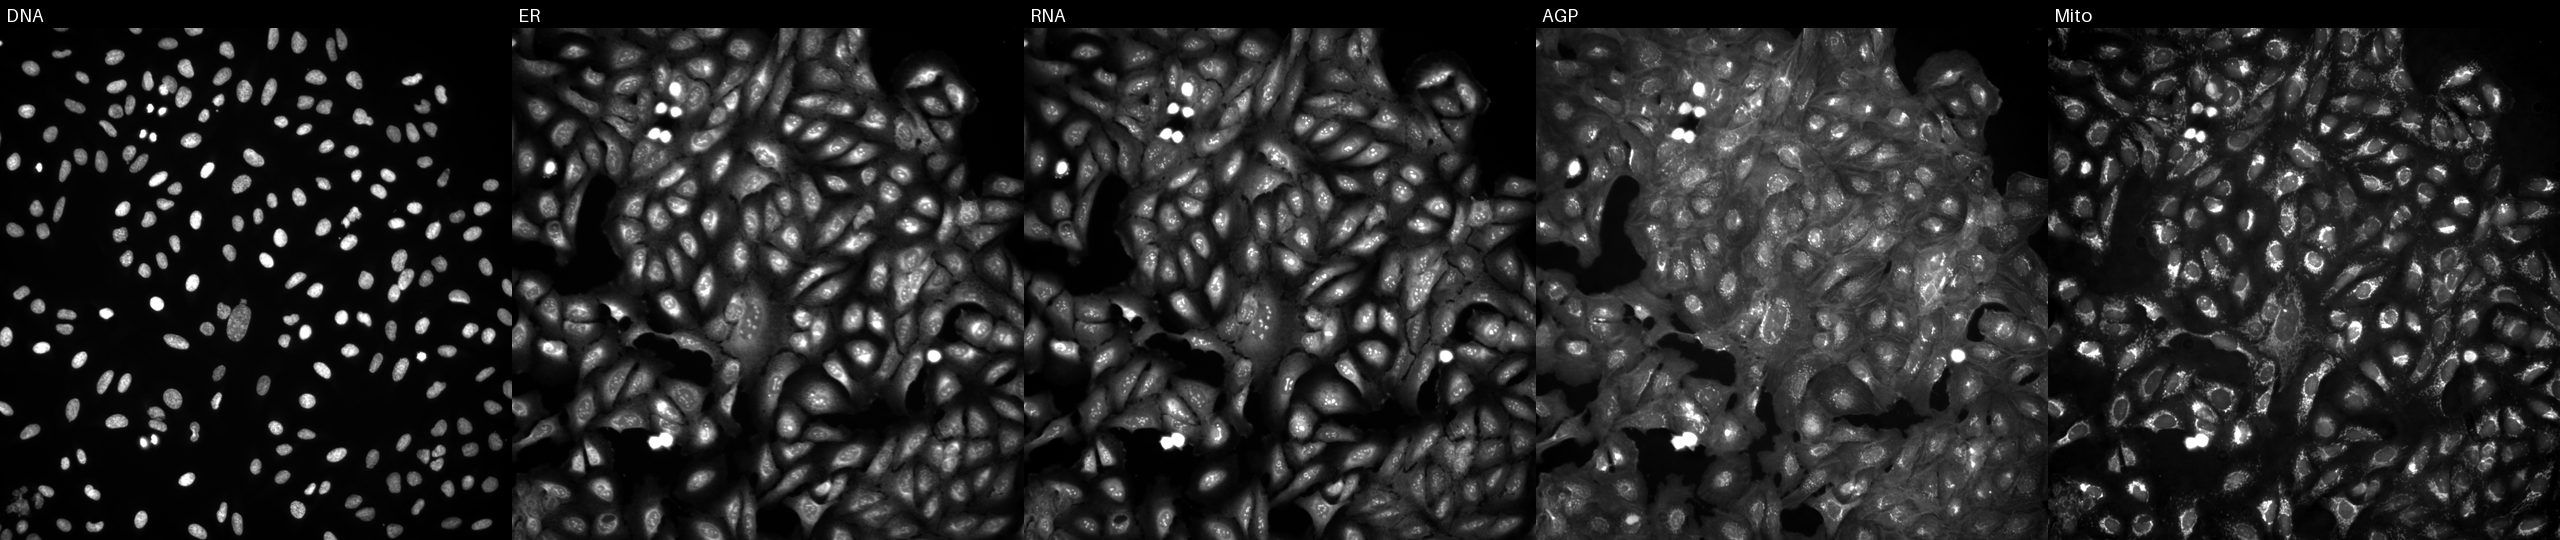
Five-channel Cell Painting image of U2OS cells in an empty control well (no perturbation) (JUMP id JCP2022_999999). Channels (left→right): DNA, ER, RNA, AGP, and Mito.